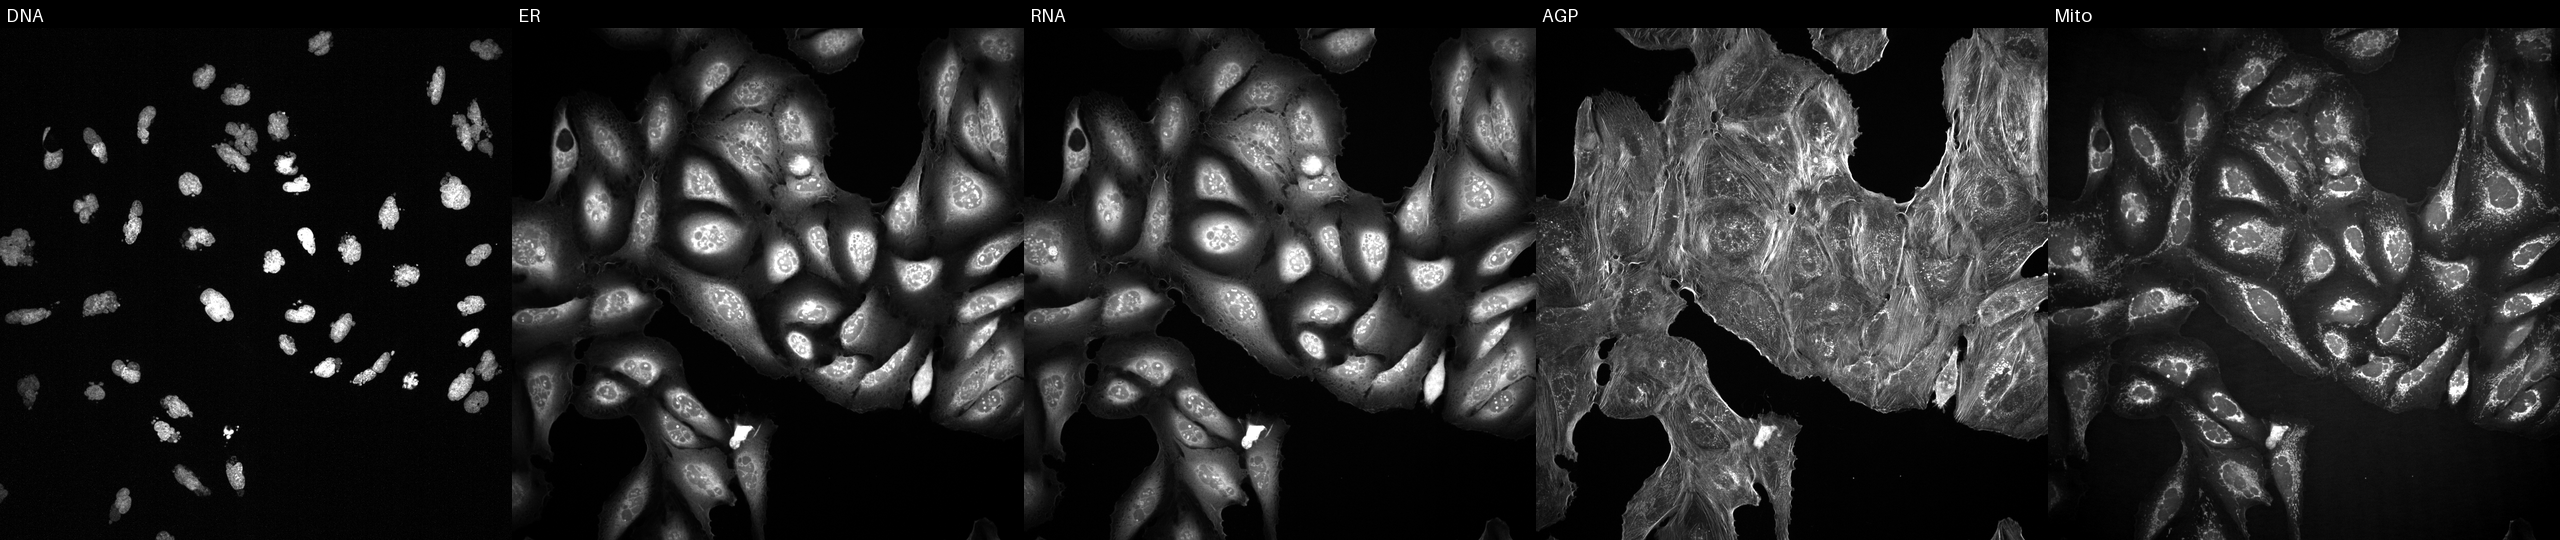
Five-channel Cell Painting image of U2OS cells exposed to the positive-control compound AMG900. Panels show, left to right, DNA (nuclei); ER (endoplasmic reticulum); RNA (nucleoli and cytoplasmic RNA); AGP (actin cytoskeleton, Golgi, and plasma membrane); Mito (mitochondria). Source 2, plate 1053601756, well N24.